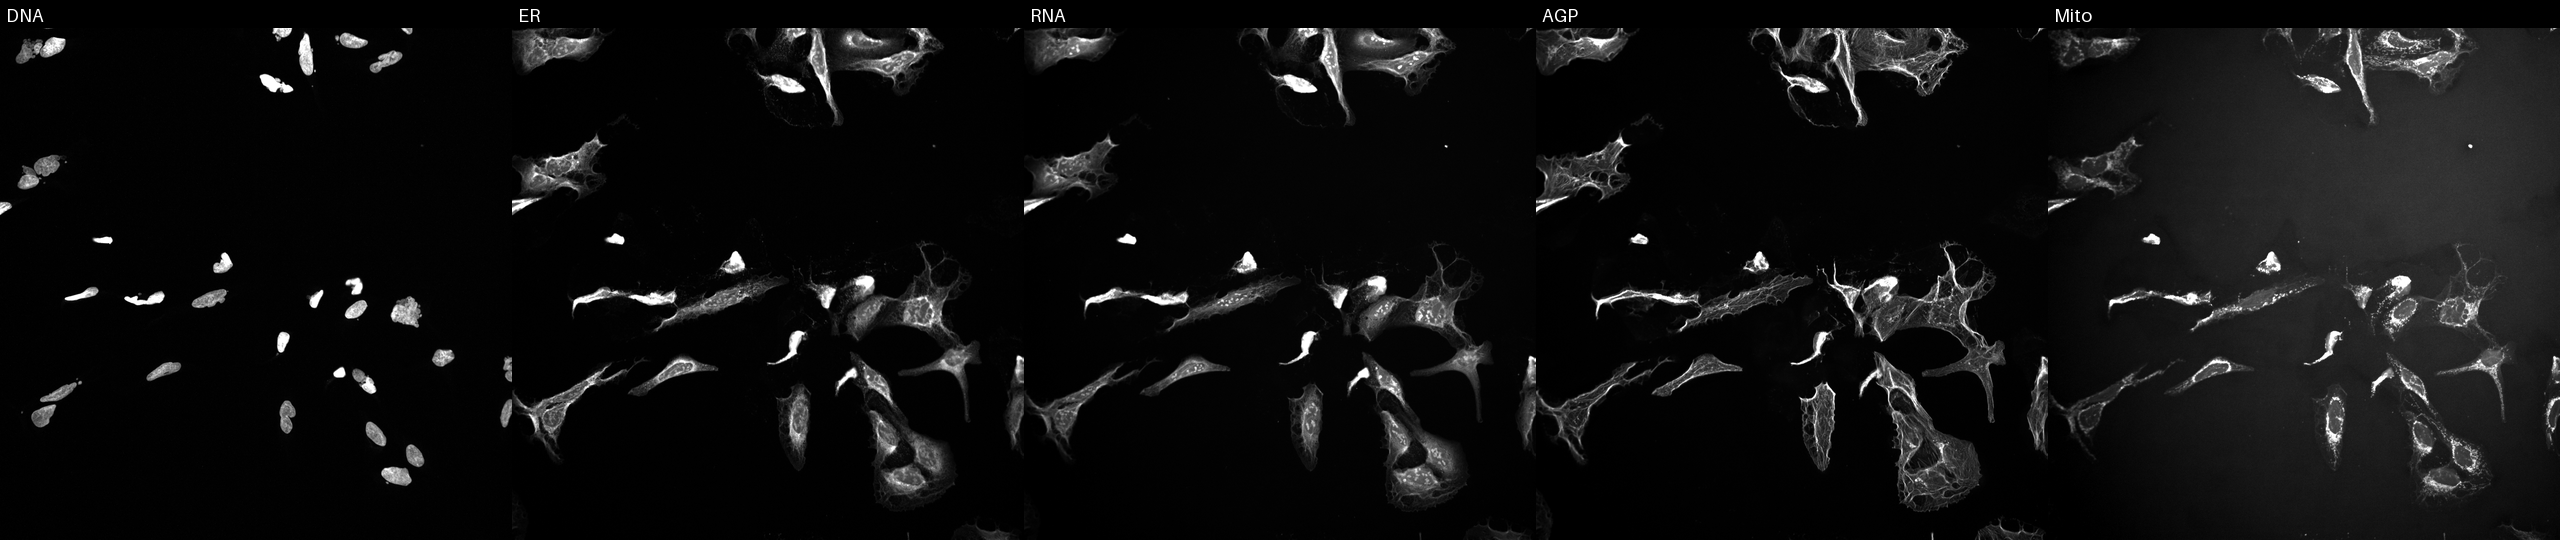
From left to right: DNA, ER, RNA, AGP, and Mito. U2OS osteosarcoma cells perturbed with a small-molecule compound (InChIKey KRBSMMVJJVHVCB-UHFFFAOYSA-N) (JUMP id JCP2022_046462). Cell Painting assay, JUMP-CP dataset.